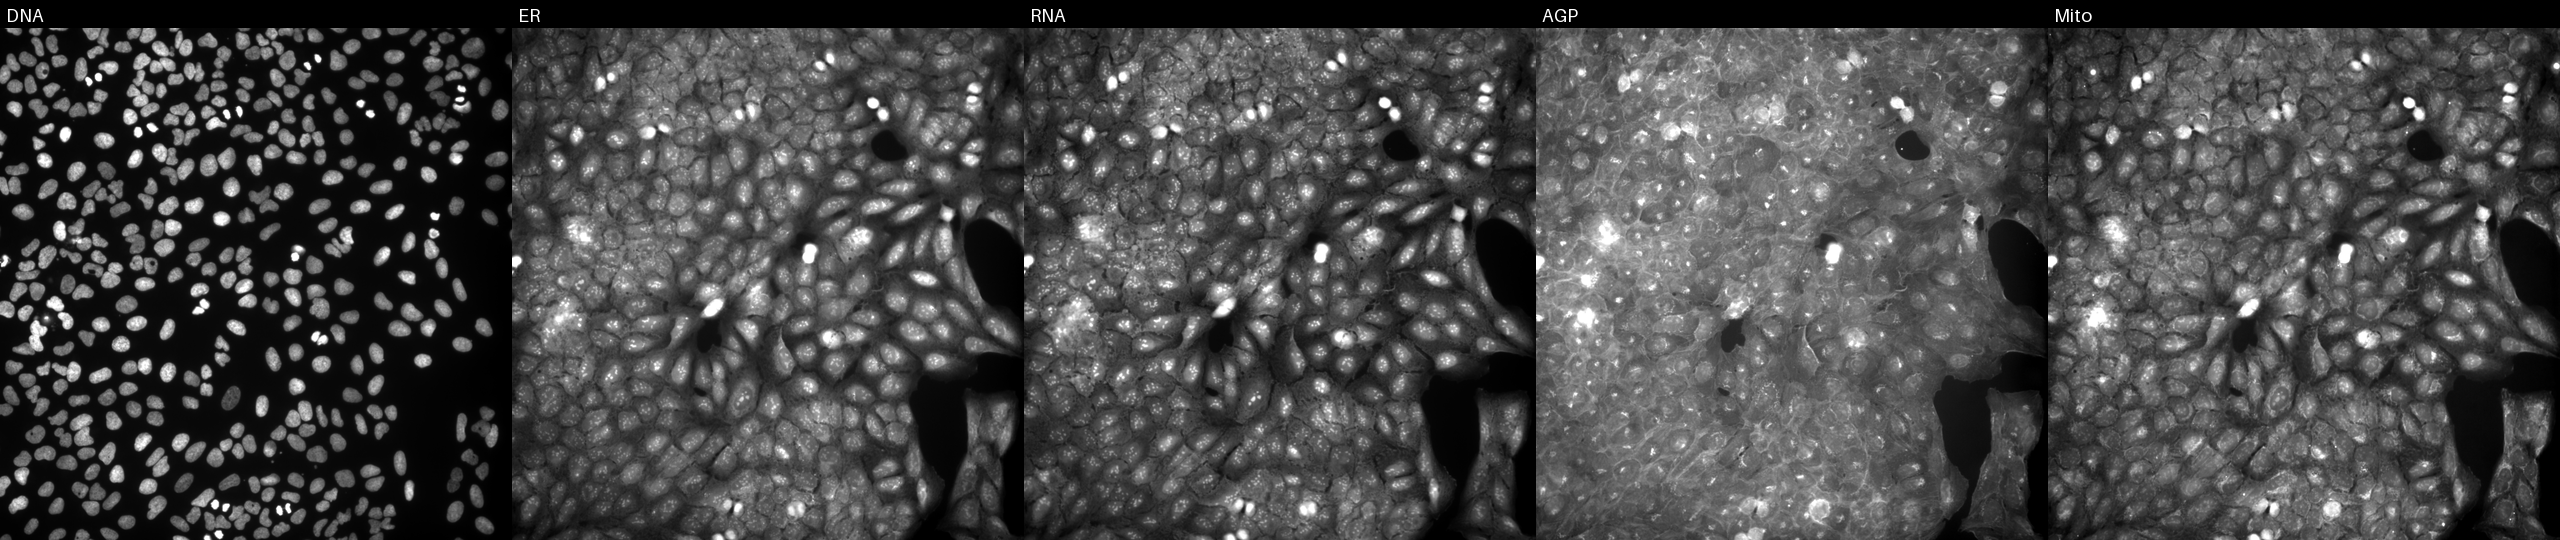
High-content fluorescence microscopy (Cell Painting). Cell line: U2OS. Perturbation: perturbed with a small-molecule compound (InChIKey PNBLAGJAUXZQTL-UHFFFAOYSA-N). Panels show, left to right, DNA (nuclei); ER (endoplasmic reticulum); RNA (nucleoli and cytoplasmic RNA); AGP (actin cytoskeleton, Golgi, and plasma membrane); Mito (mitochondria). Source 9, plate GR00003382, well K30.